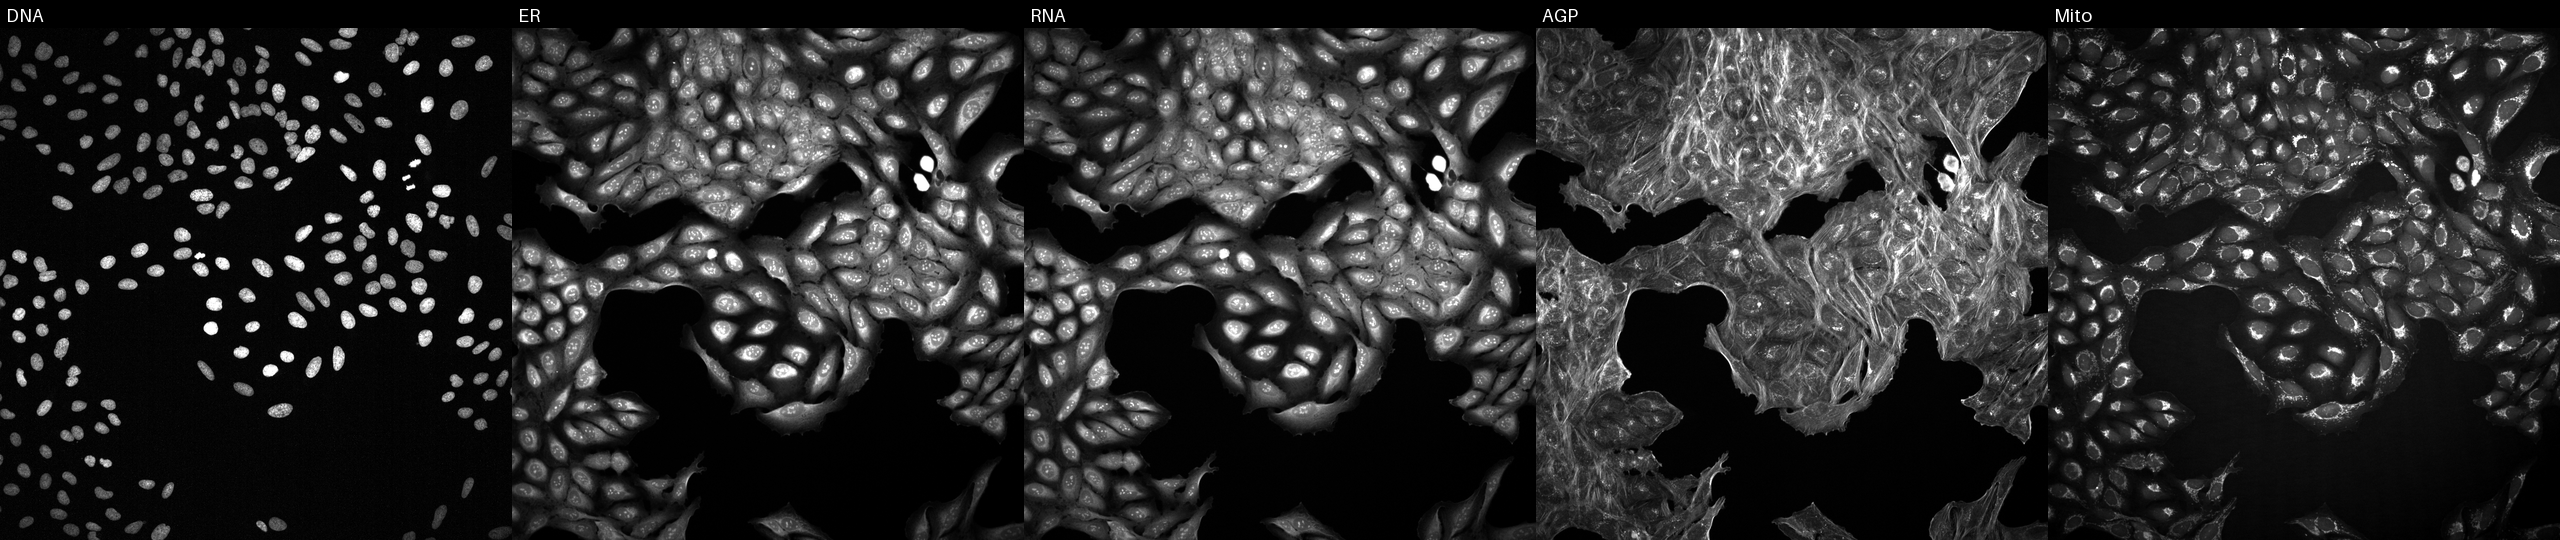
U2OS cells, Cell Painting assay, exposed to a small-molecule compound. Channels (left→right): DNA, ER, RNA, AGP, and Mito. Each panel is percentile-stretched 16-bit fluorescence. Source 2, plate 1053601763, well O16.